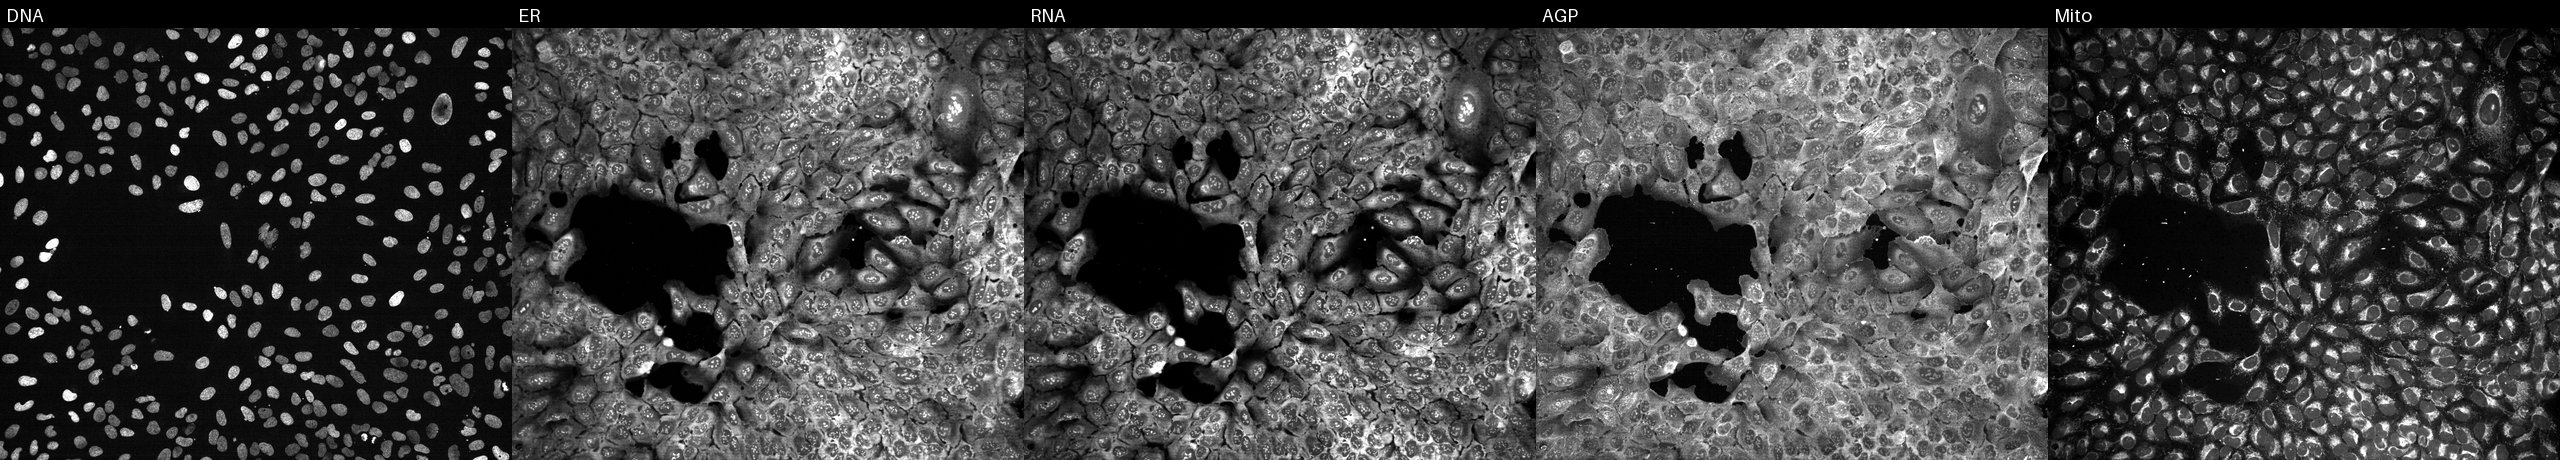
The five panels, left to right, show Hoechst 33342, concanavalin A, SYTO 14, phalloidin and WGA, MitoTracker. U2OS osteosarcoma cells CRISPR-edited to disrupt GYPC. Cell Painting assay, JUMP-CP dataset.